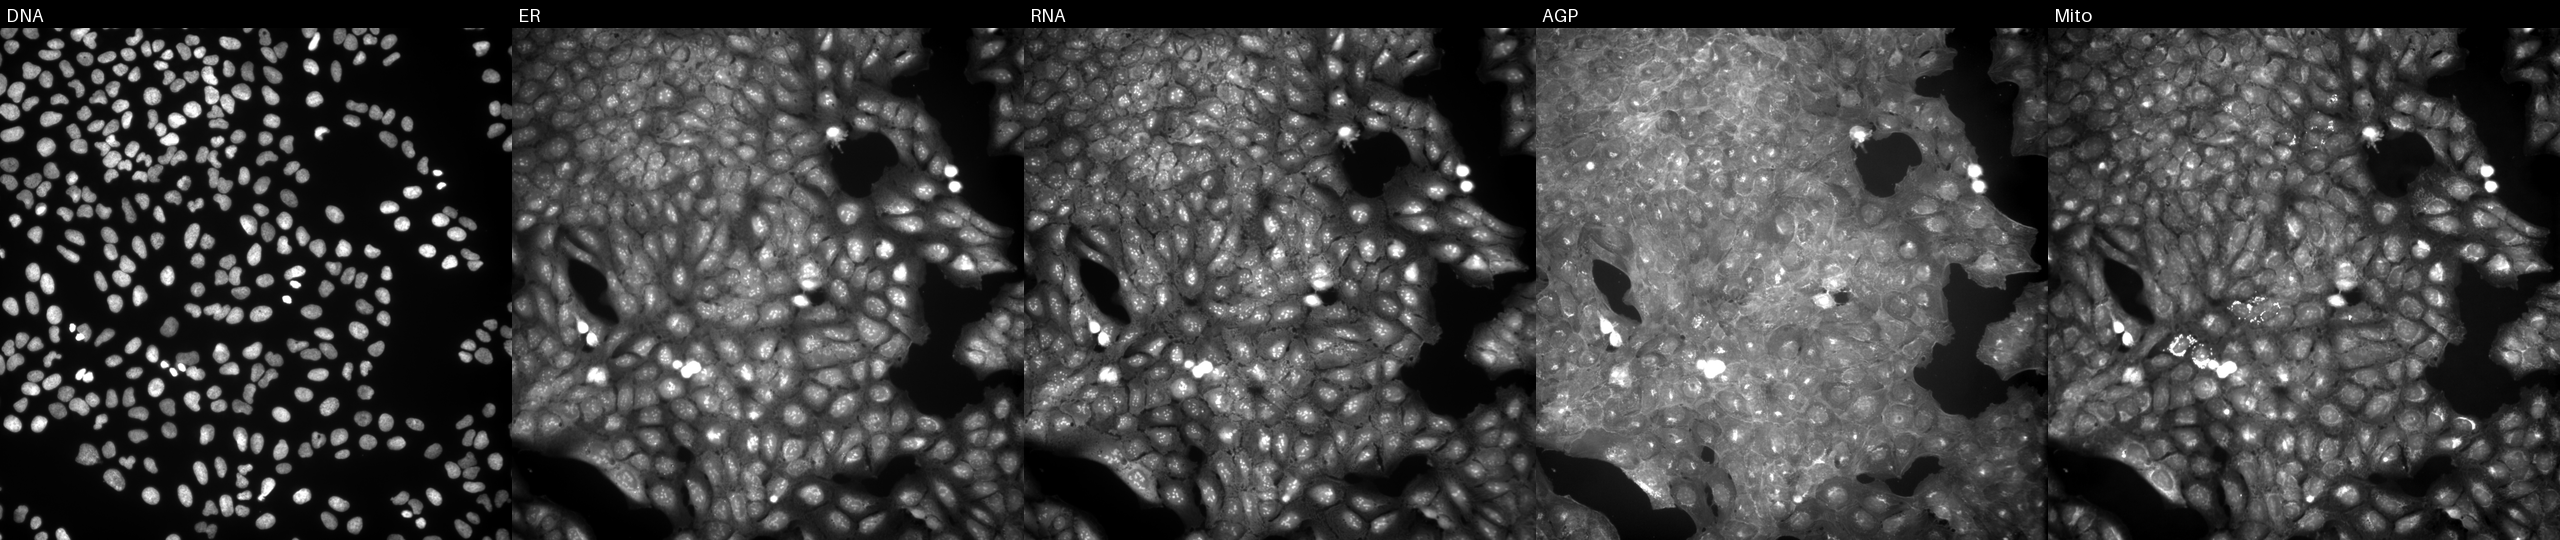
U2OS cells, Cell Painting assay, perturbed with a small-molecule compound (InChIKey FFIPPNAYZWMCQE-UHFFFAOYSA-N) [SMILES: Cc1cc([N+](=O)[O-])nn1CC(=O)Nc1ccc(Cl)cc1C(=O)c1ccccc1] (JUMP id JCP2022_020287). From left to right: Hoechst 33342, concanavalin A, SYTO 14, phalloidin and WGA, MitoTracker. Each panel is percentile-stretched 16-bit fluorescence.